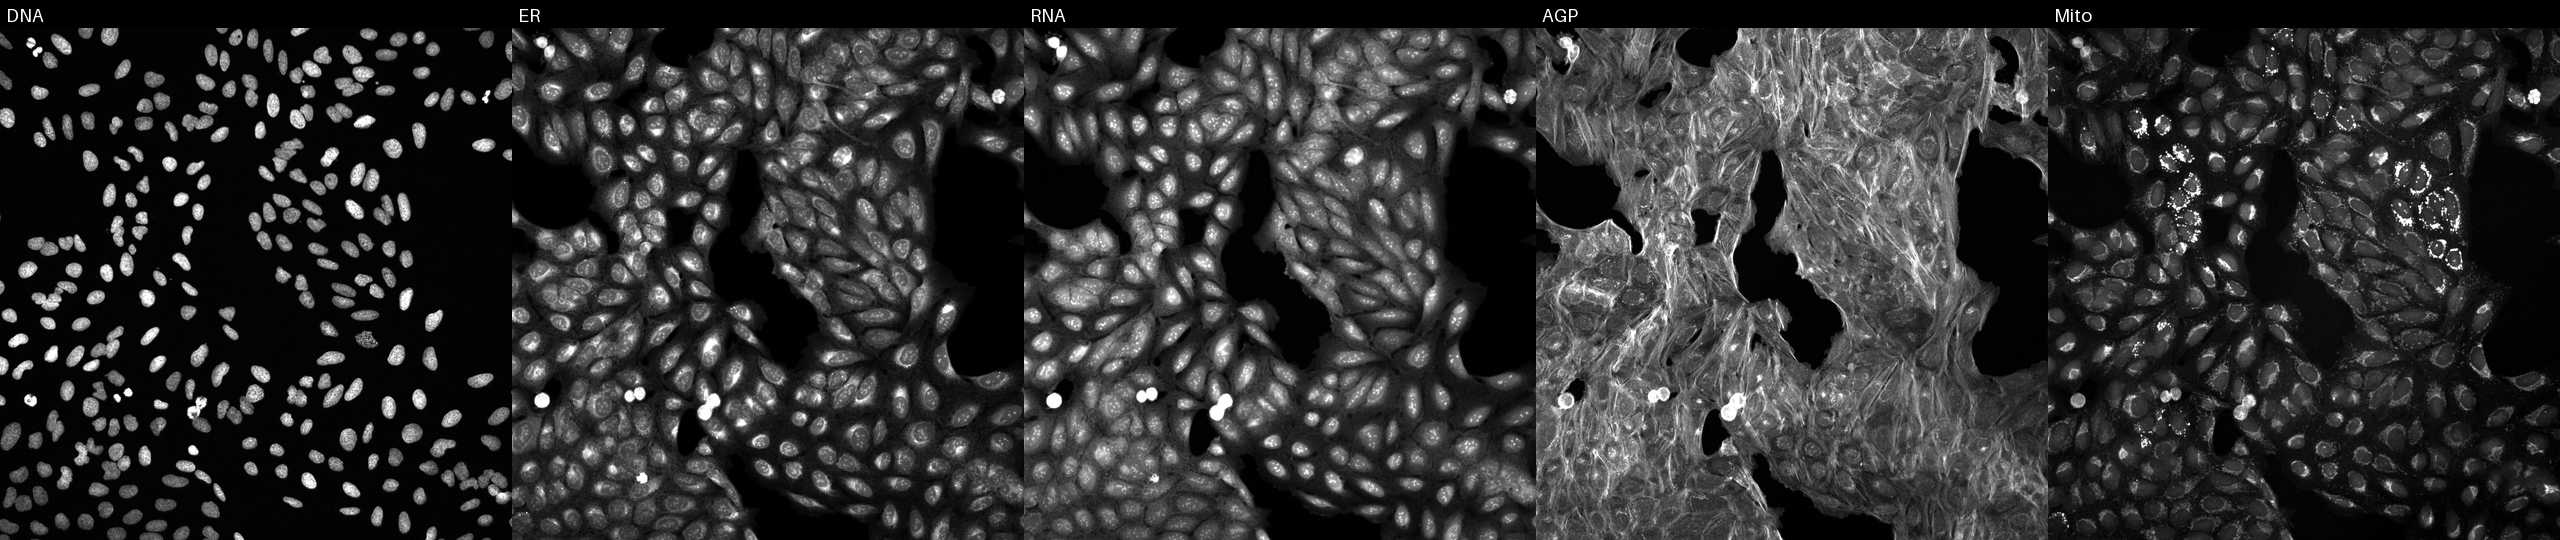
This image strip shows the five Cell Painting channels for a single field of U2OS cells exposed to DMSO alone as a negative control. Panels show, left to right, DNA (nuclei); ER (endoplasmic reticulum); RNA (nucleoli and cytoplasmic RNA); AGP (actin cytoskeleton, Golgi, and plasma membrane); Mito (mitochondria). Source 6, plate 110000293082, well O23.